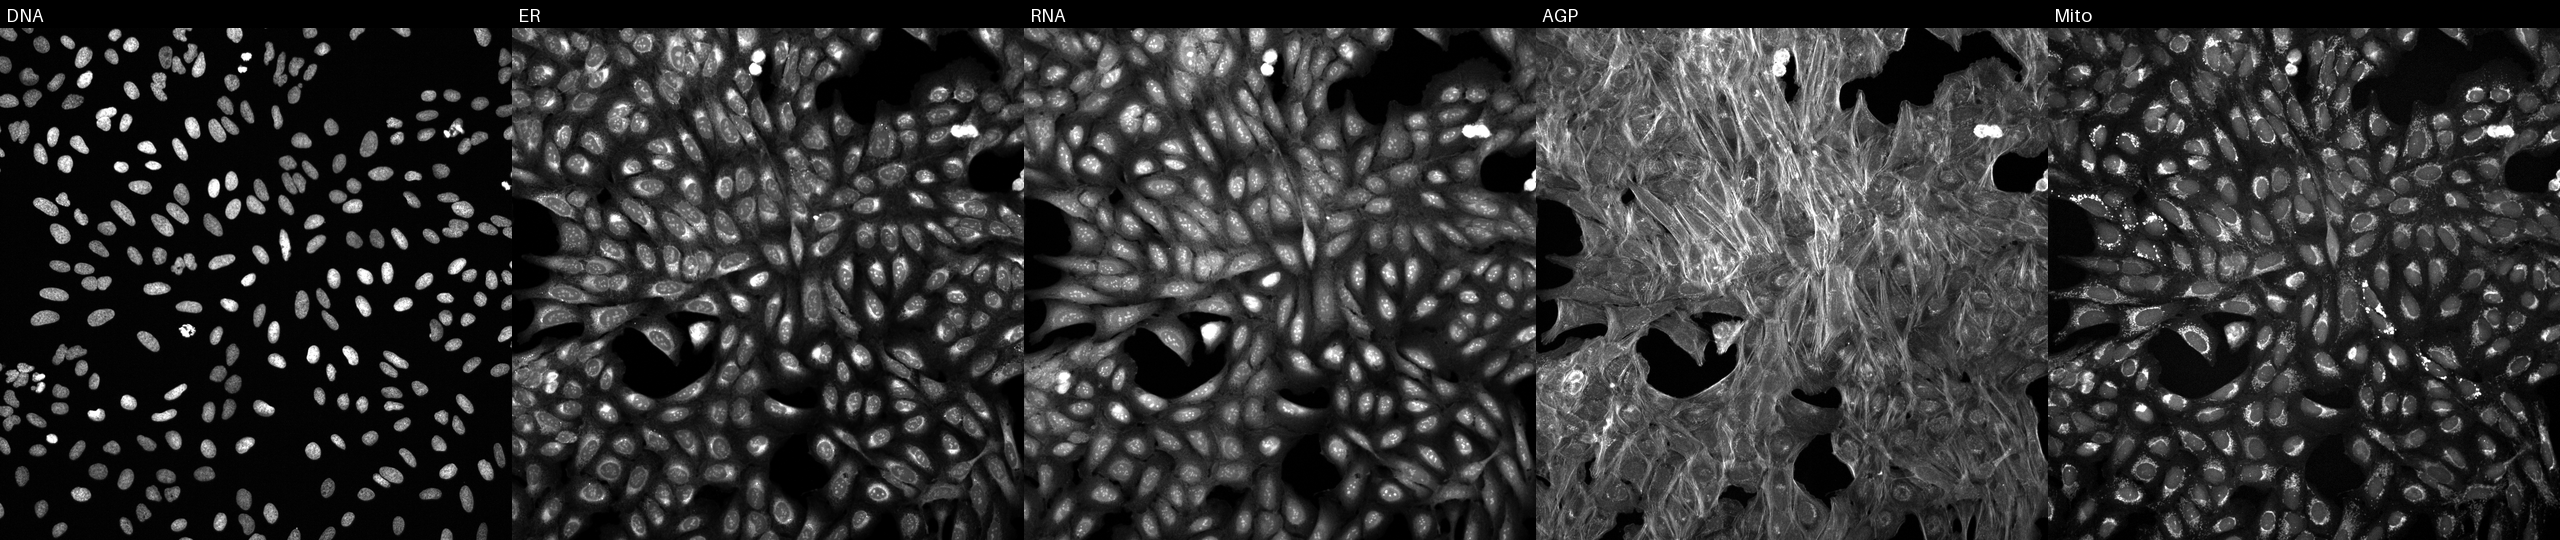
Five-channel Cell Painting image of U2OS cells treated with a small-molecule compound (InChIKey FSWRVSWQKLGJHD-UHFFFAOYSA-N) (JUMP id JCP2022_022729). Channels (left→right): DNA (nuclei); ER (endoplasmic reticulum); RNA (nucleoli and cytoplasmic RNA); AGP (actin cytoskeleton, Golgi, and plasma membrane); Mito (mitochondria).